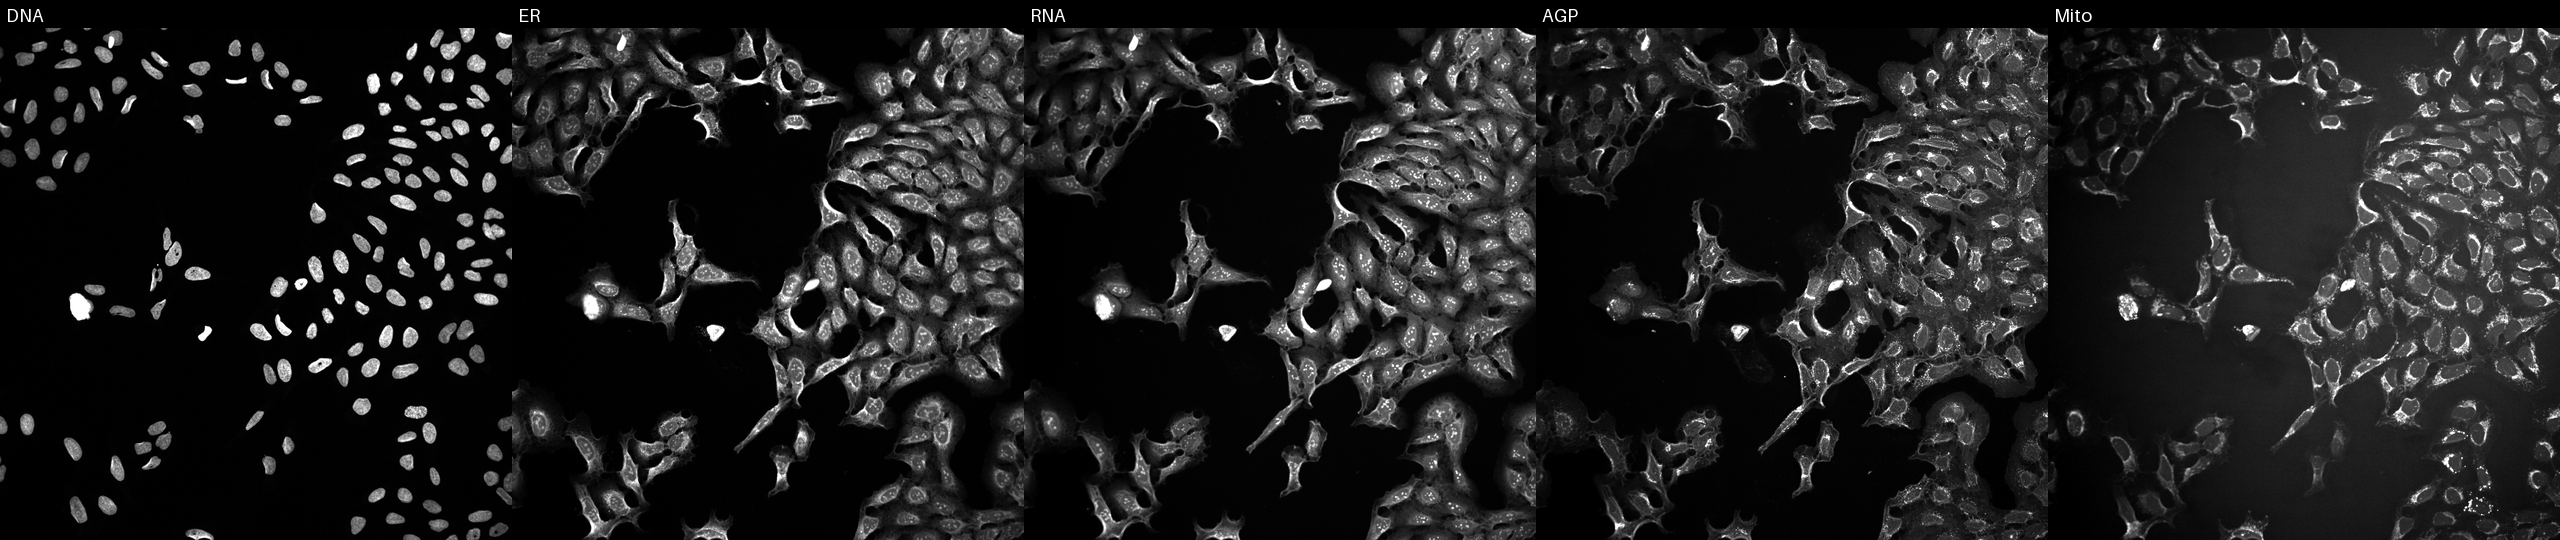
High-content fluorescence microscopy (Cell Painting). Cell line: U2OS. Perturbation: perturbed with a small-molecule compound (InChIKey IIXWYSCJSQVBQM-UHFFFAOYSA-N). Channels (left→right): DNA, ER, RNA, AGP, and Mito. Source 10, plate Dest210803-153958, well N15.